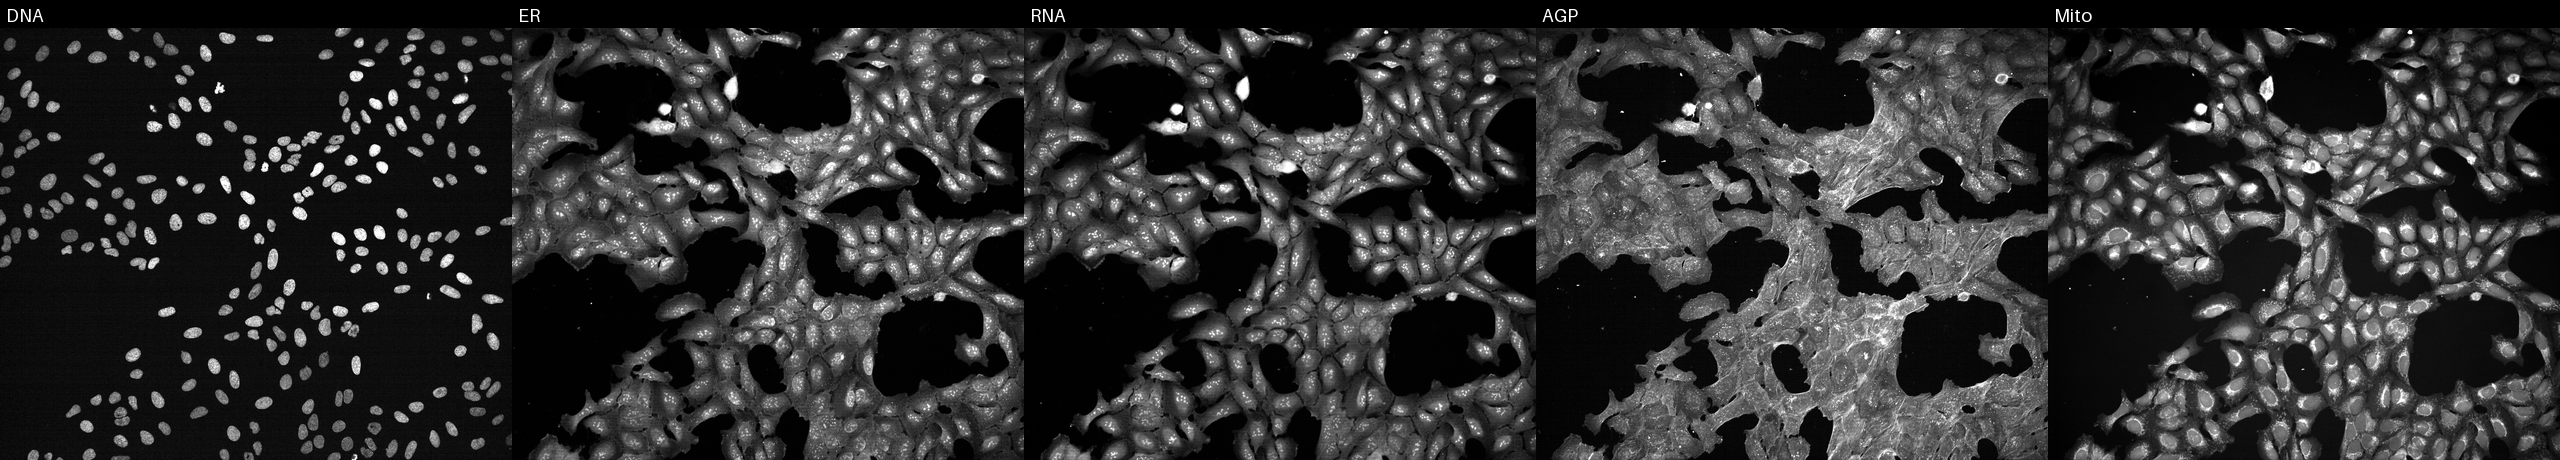
This image strip shows the five Cell Painting channels for a single field of U2OS cells perturbed with a small-molecule compound (InChIKey DTGLZDAWLRGWQN-UHFFFAOYSA-N). From left to right: DNA, ER, RNA, AGP, and Mito.